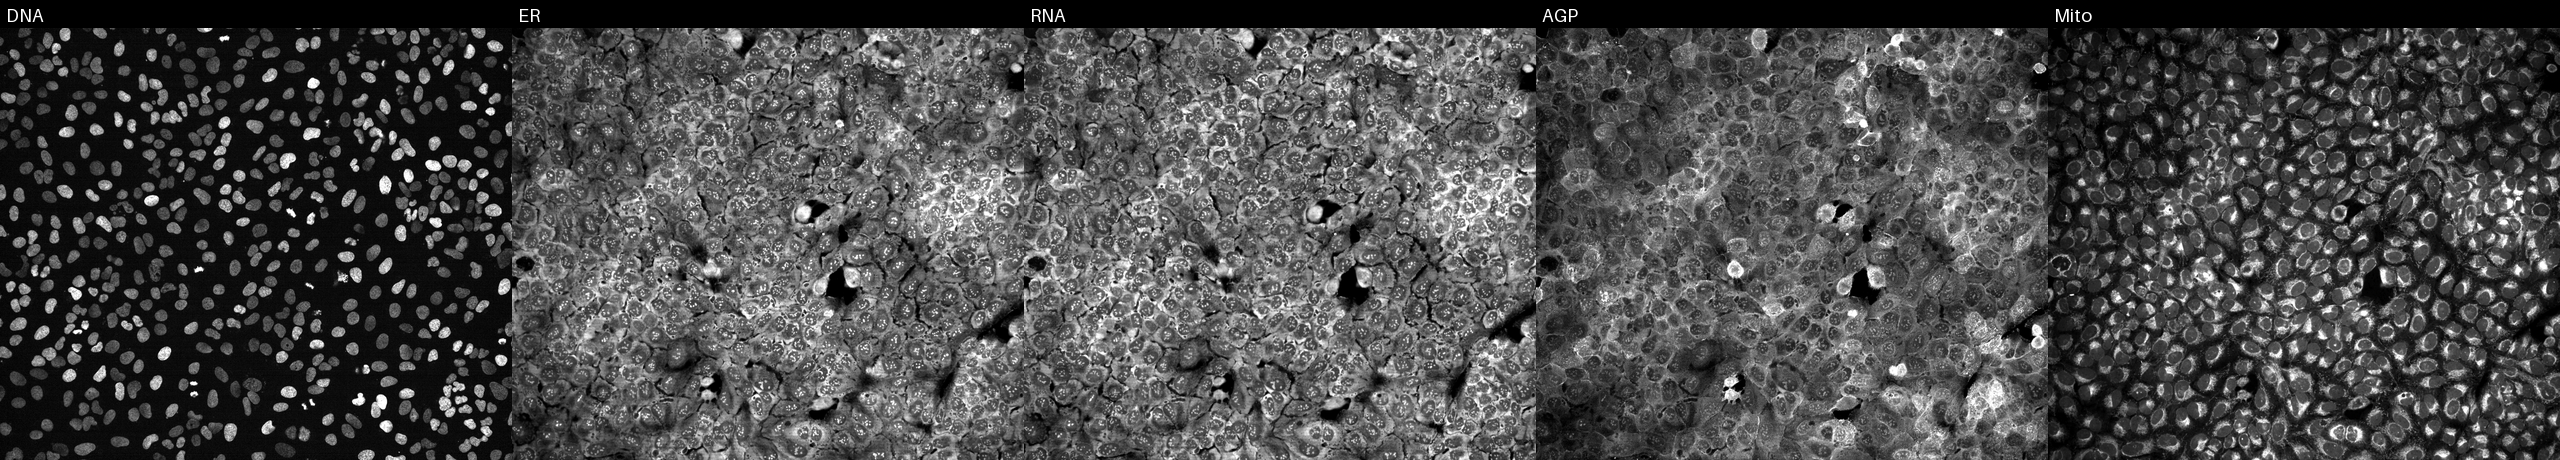
JUMP Cell Painting — CRISPR plate. U2OS cells CRISPR-edited to disrupt HYAL4 (JUMP id JCP2022_803304). From left to right: Hoechst 33342, concanavalin A, SYTO 14, phalloidin and WGA, MitoTracker.